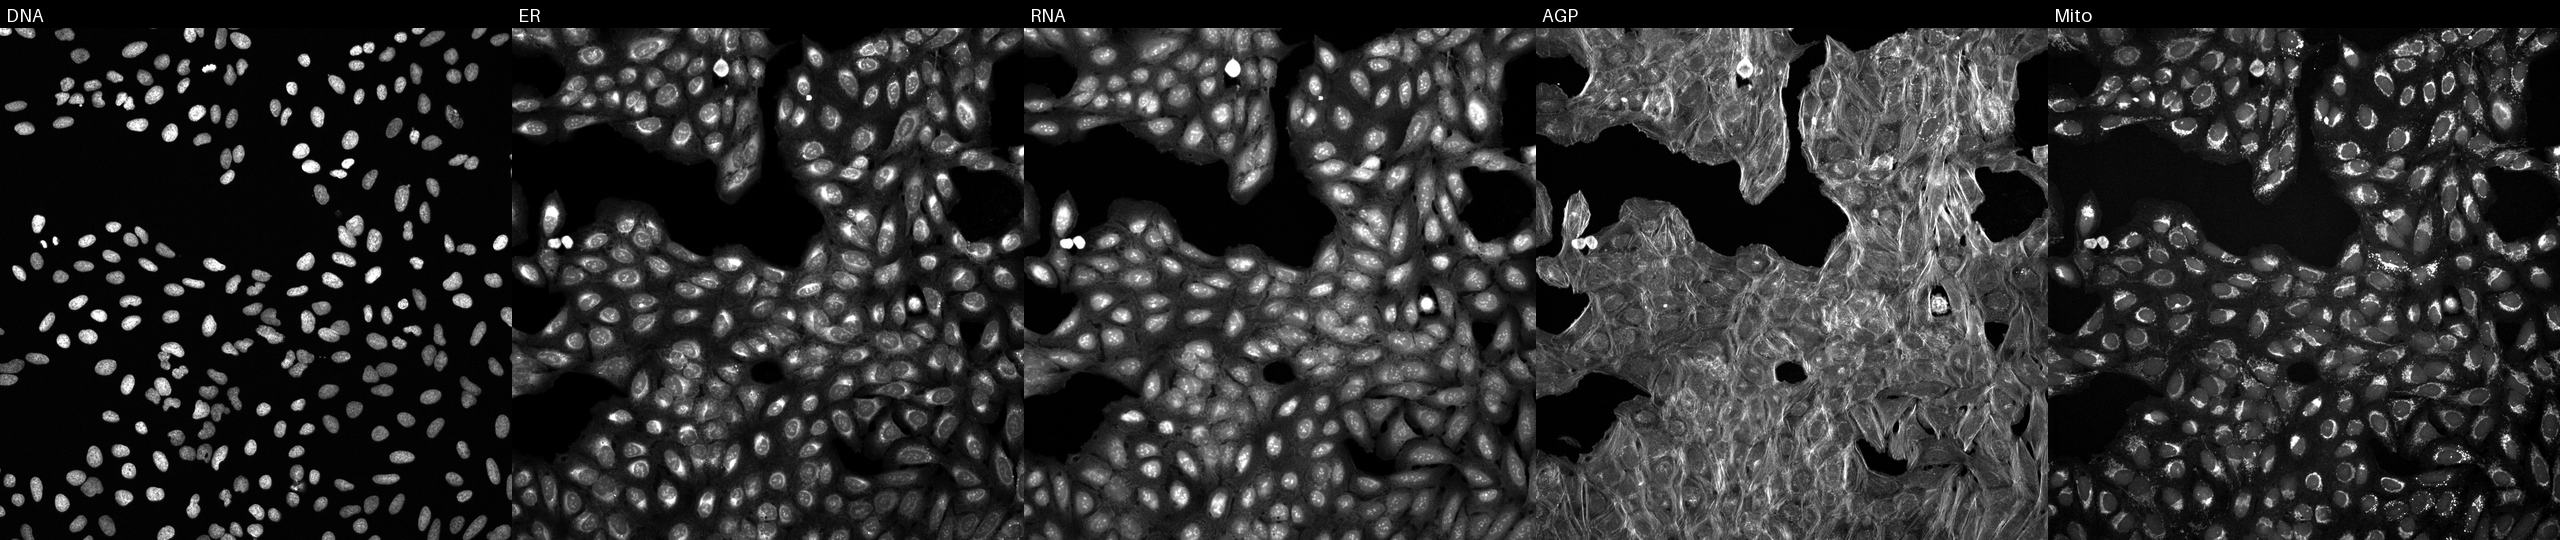
JUMP Cell Painting — COMPOUND plate. U2OS cells perturbed with a small-molecule compound (InChIKey GTJKIXFJIJJNLT-UHFFFAOYSA-N) [SMILES: O=C(CCNC(=O)Cn1ccc2ccccc2c1=O)NCC1CCCC1c1ccccc1]. Panels show, left to right, Hoechst 33342, concanavalin A, SYTO 14, phalloidin and WGA, MitoTracker.